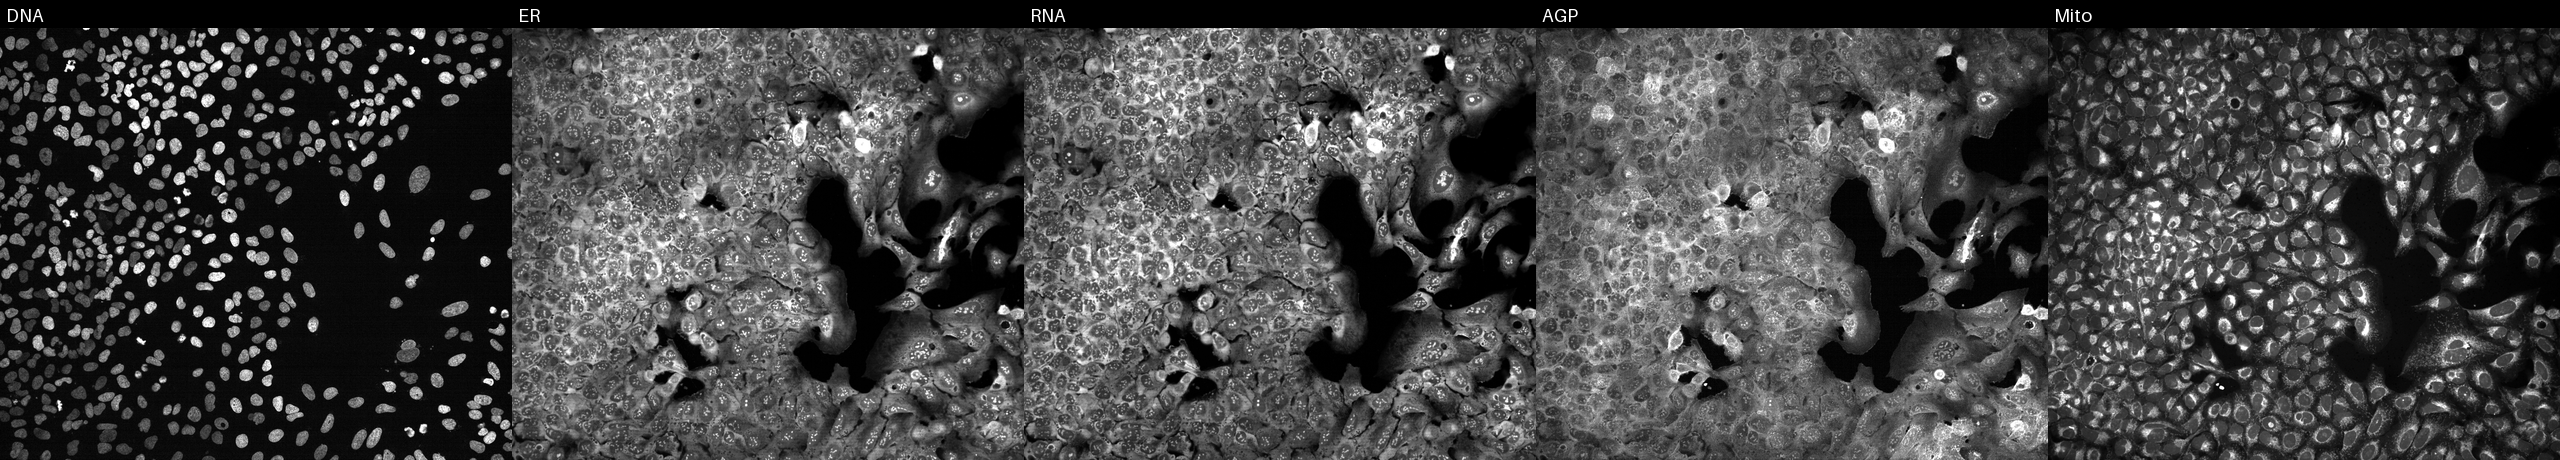
From left to right: DNA (nuclei); ER (endoplasmic reticulum); RNA (nucleoli and cytoplasmic RNA); AGP (actin cytoskeleton, Golgi, and plasma membrane); Mito (mitochondria). U2OS osteosarcoma cells CRISPR-edited to disrupt PNLIPRP2. Cell Painting assay, JUMP-CP dataset.